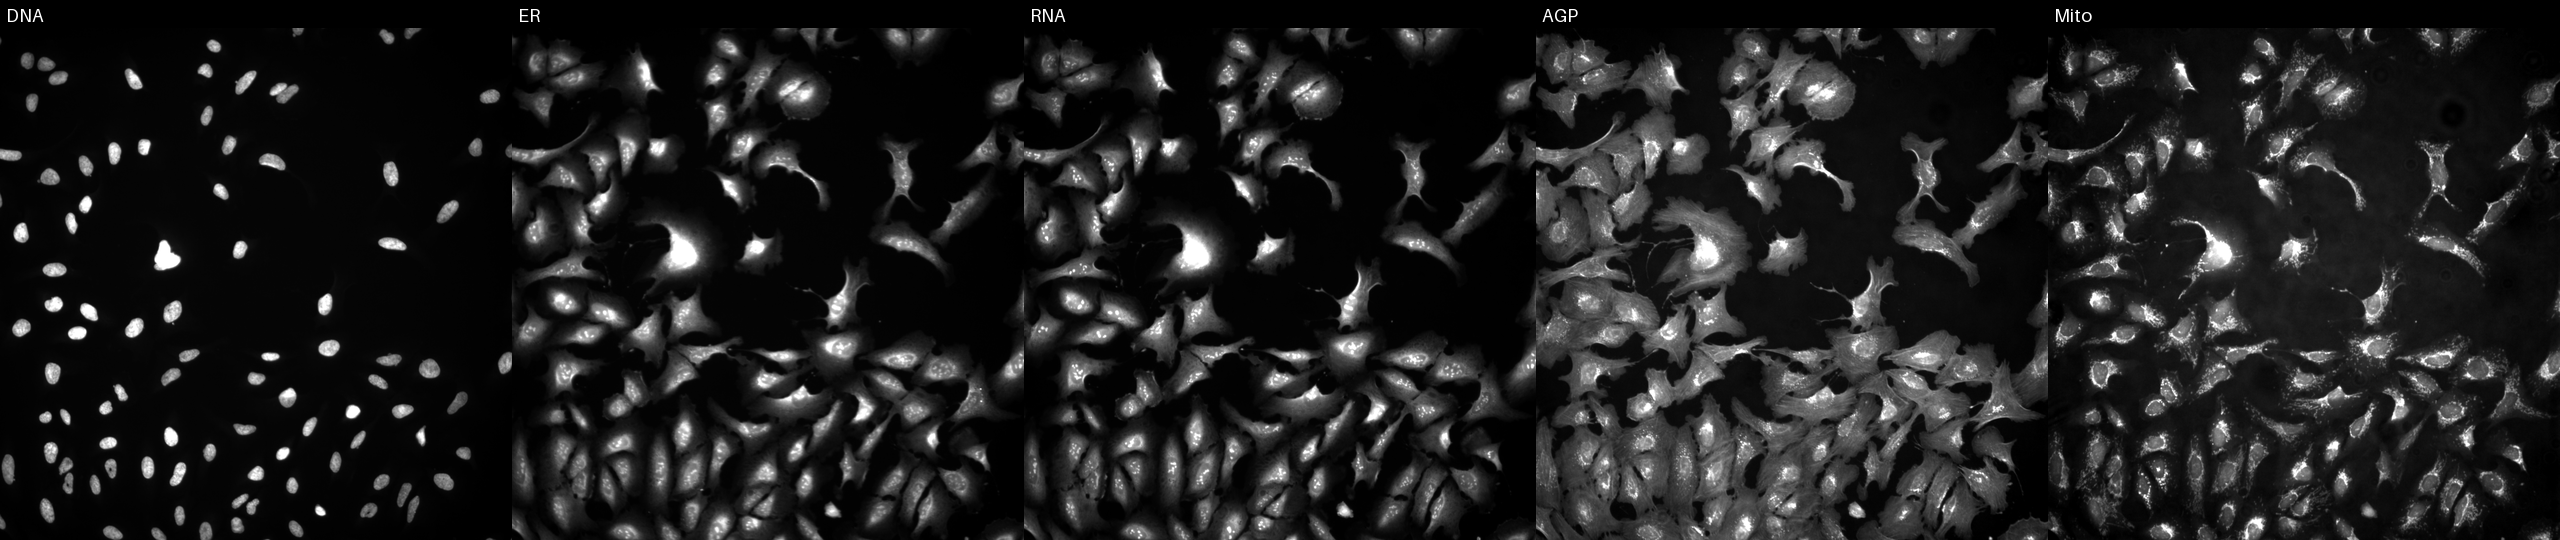
This image strip shows the five Cell Painting channels for a single field of U2OS cells transduced with an ORF construct for GK (JUMP id JCP2022_913684). Panels show, left to right, Hoechst 33342, concanavalin A, SYTO 14, phalloidin and WGA, MitoTracker.